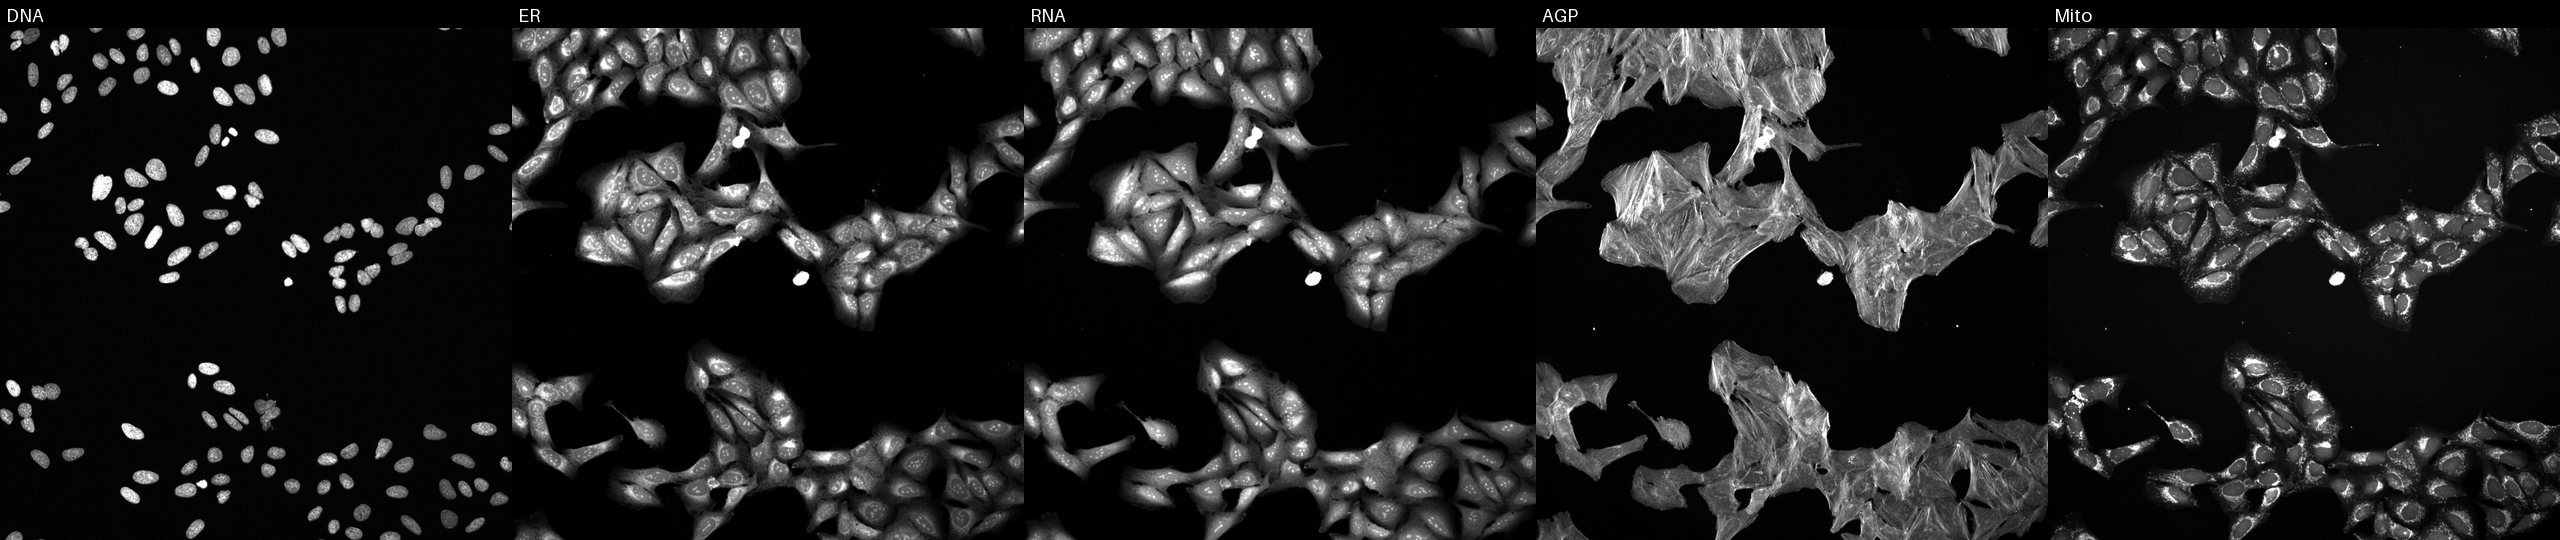
Five-channel Cell Painting image of U2OS cells exposed to a small-molecule compound (InChIKey WYWHKKSPHMUBEB-UHFFFAOYSA-N). The five panels, left to right, show DNA (nuclei); ER (endoplasmic reticulum); RNA (nucleoli and cytoplasmic RNA); AGP (actin cytoskeleton, Golgi, and plasma membrane); Mito (mitochondria). Source 6, plate 110000293093, well D20.